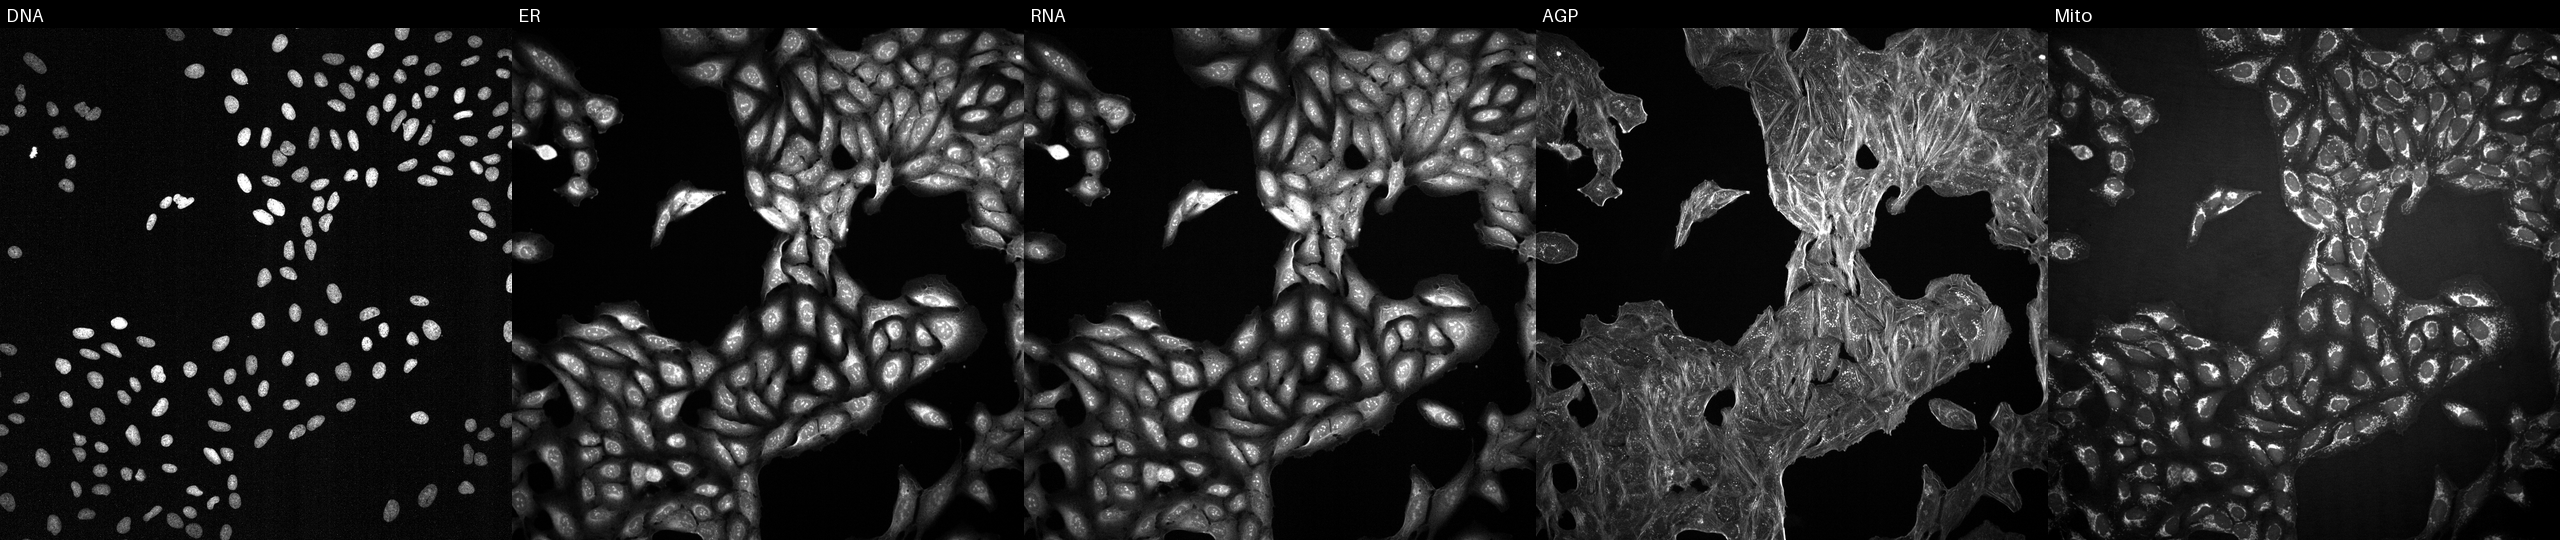
Five-channel Cell Painting image of U2OS cells perturbed with a small-molecule compound. Panels show, left to right, DNA, ER, RNA, AGP, and Mito. Source 2, plate 1053599503, well L20.